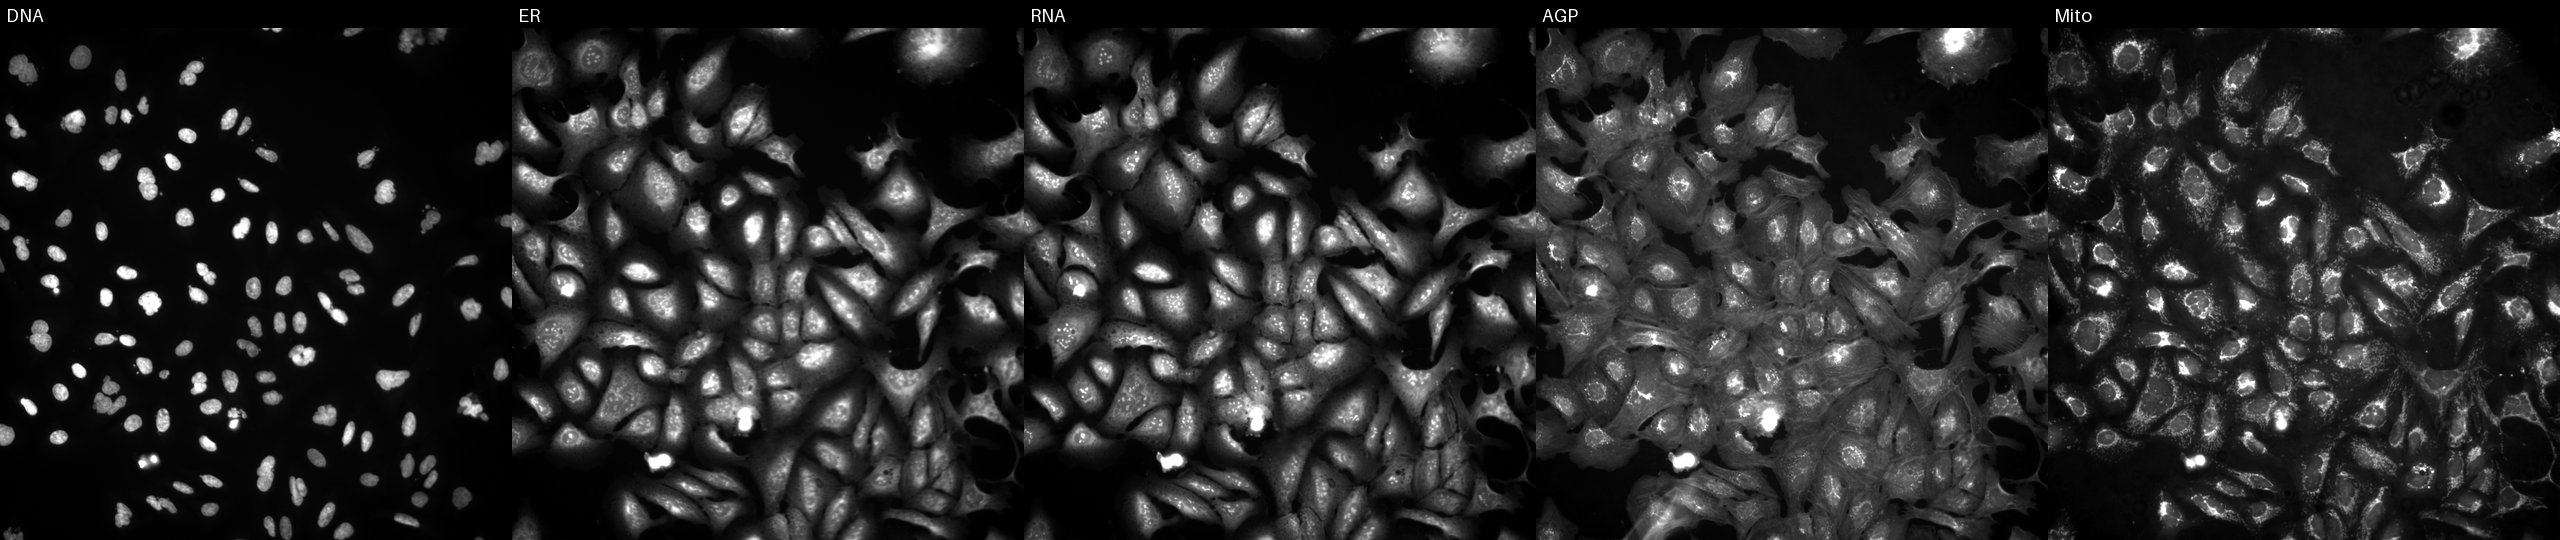
This image strip shows the five Cell Painting channels for a single field of U2OS cells treated with LY2109761 (positive-control compound). The five panels, left to right, show Hoechst 33342, concanavalin A, SYTO 14, phalloidin and WGA, MitoTracker. Source 4, plate BR00124787, well O24.